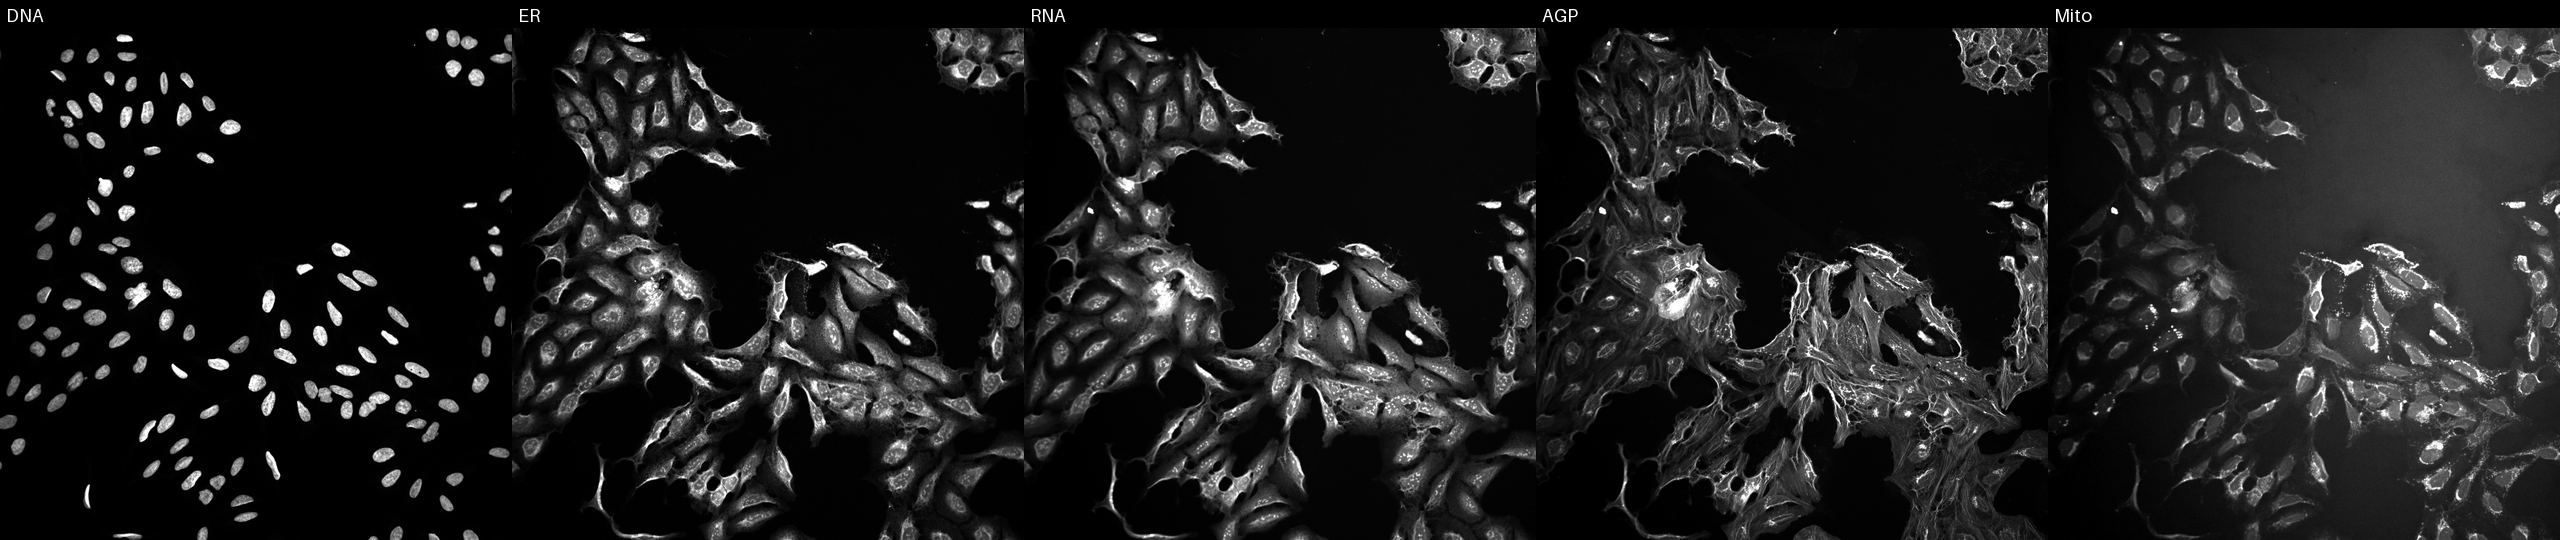
High-content fluorescence microscopy (Cell Painting). Cell line: U2OS. Perturbation: treated with DMSO vehicle only (negative control). The five panels, left to right, show Hoechst 33342, concanavalin A, SYTO 14, phalloidin and WGA, MitoTracker.